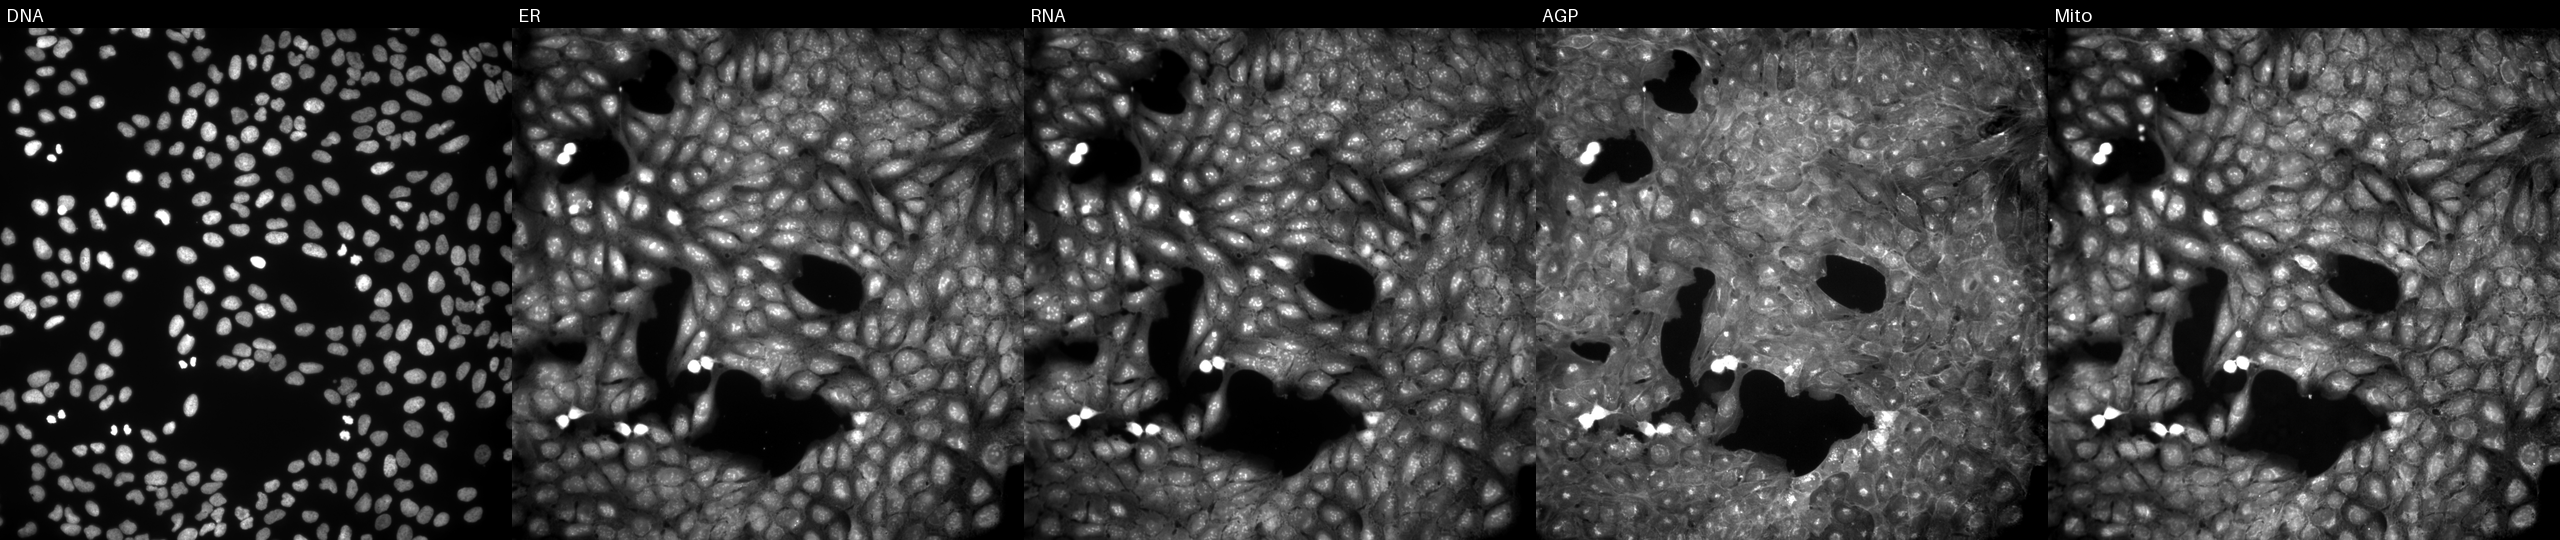
High-content fluorescence microscopy (Cell Painting). Cell line: U2OS. Perturbation: perturbed with a small-molecule compound (InChIKey LZMBRXAGLJQHMD-UHFFFAOYSA-N). Channels (left→right): Hoechst 33342, concanavalin A, SYTO 14, phalloidin and WGA, MitoTracker. Source 9, plate GR00003382, well C32.